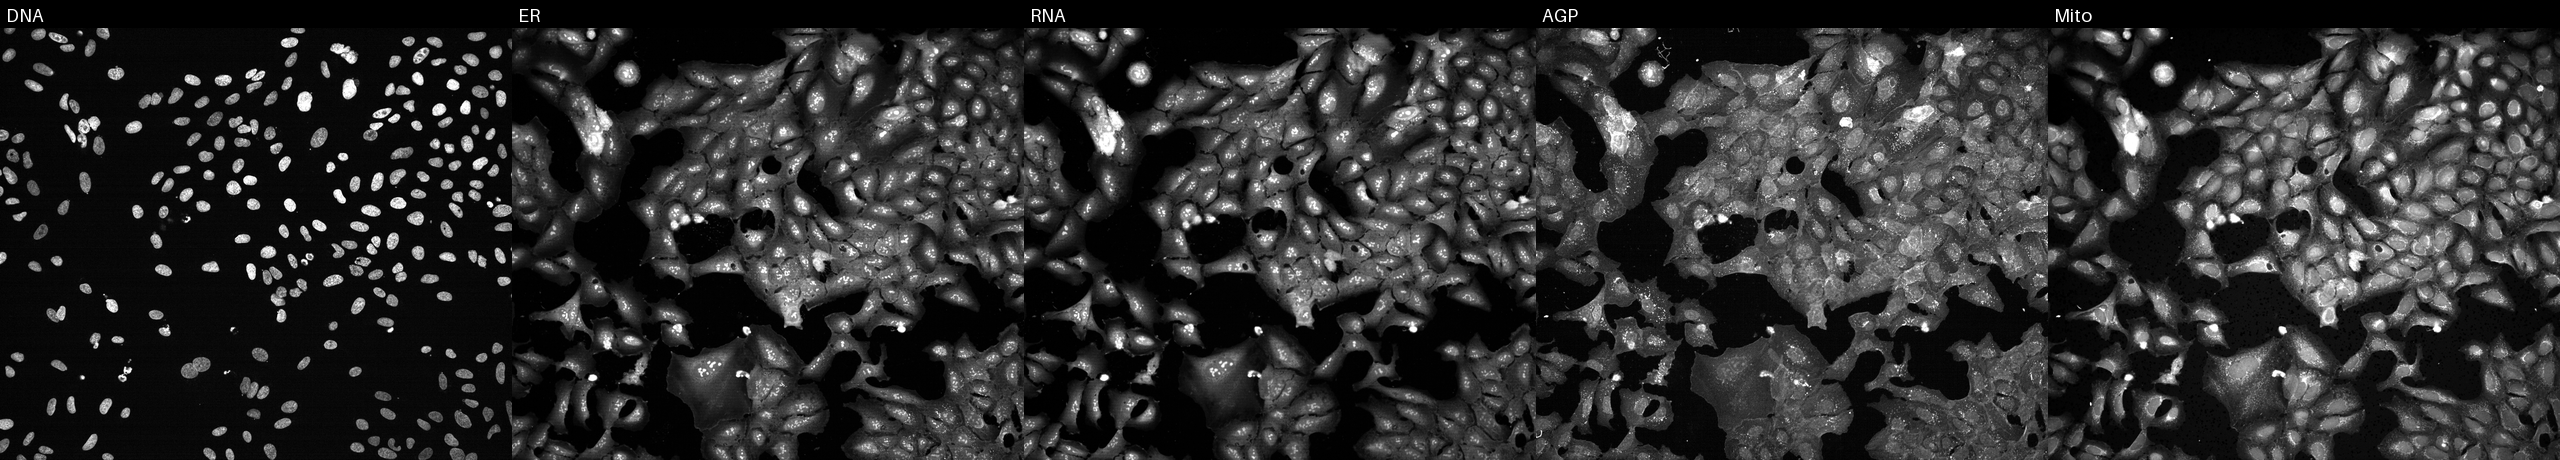
JUMP Cell Painting — CRISPR plate. U2OS cells with MARS knocked out by CRISPR (JUMP id JCP2022_804038). From left to right: Hoechst 33342, concanavalin A, SYTO 14, phalloidin and WGA, MitoTracker.